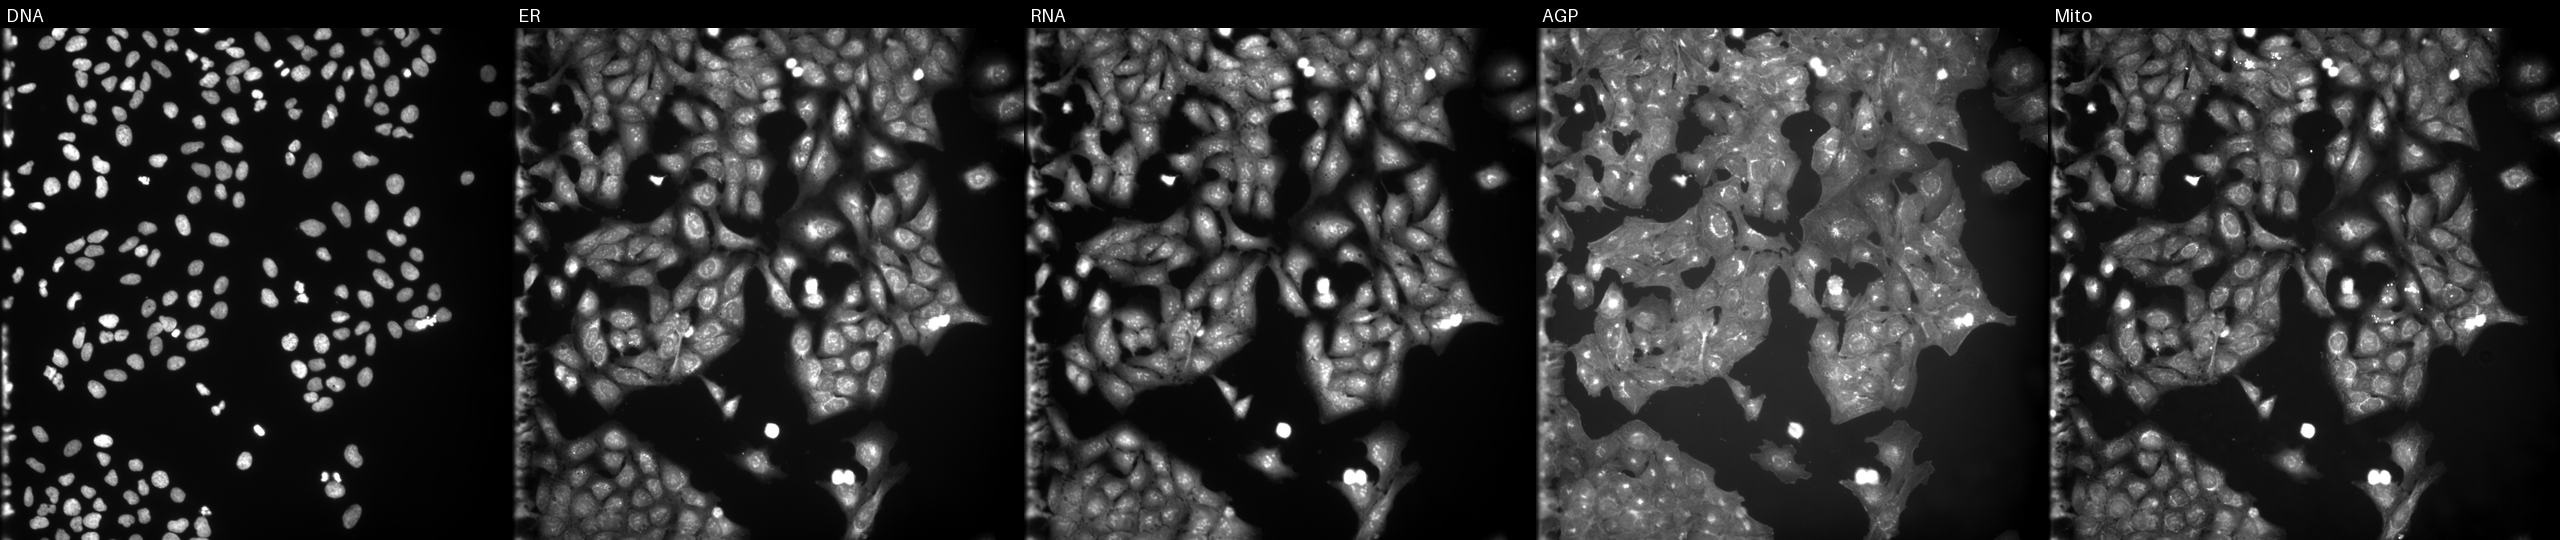
Panels show, left to right, Hoechst 33342, concanavalin A, SYTO 14, phalloidin and WGA, MitoTracker. U2OS osteosarcoma cells treated with NVS-PAK1-1 (positive-control compound) (JUMP id JCP2022_064022). Cell Painting assay, JUMP-CP dataset.